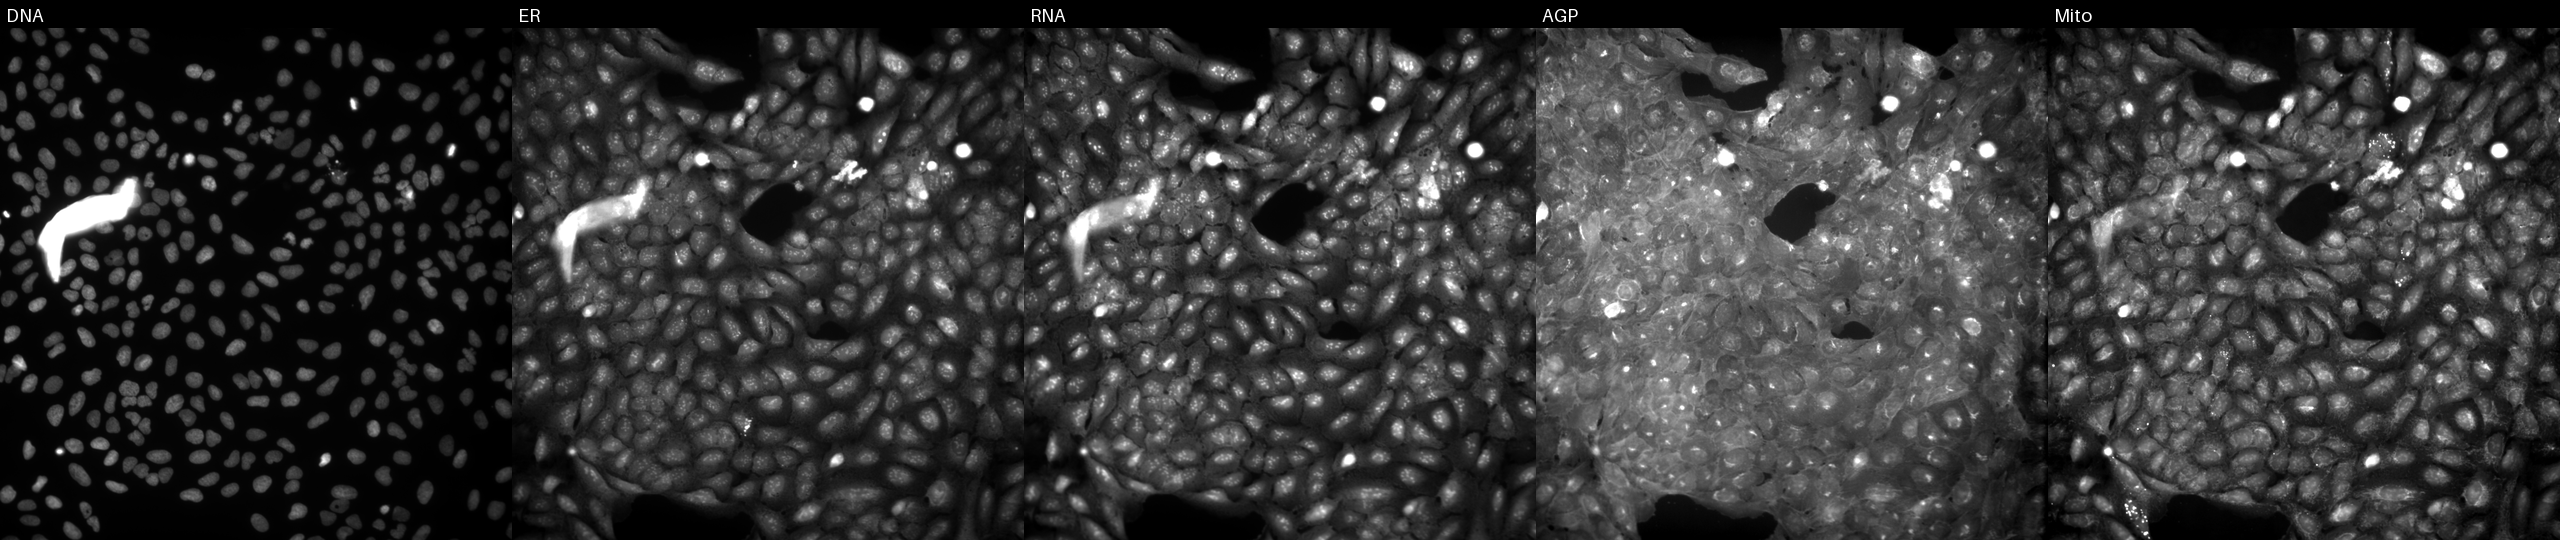
JUMP Cell Painting — COMPOUND plate. U2OS cells exposed to the positive-control compound TC-S-7004 (JUMP id JCP2022_012818). From left to right: DNA (nuclei); ER (endoplasmic reticulum); RNA (nucleoli and cytoplasmic RNA); AGP (actin cytoskeleton, Golgi, and plasma membrane); Mito (mitochondria). Source 9, plate GR00003382, well X25.